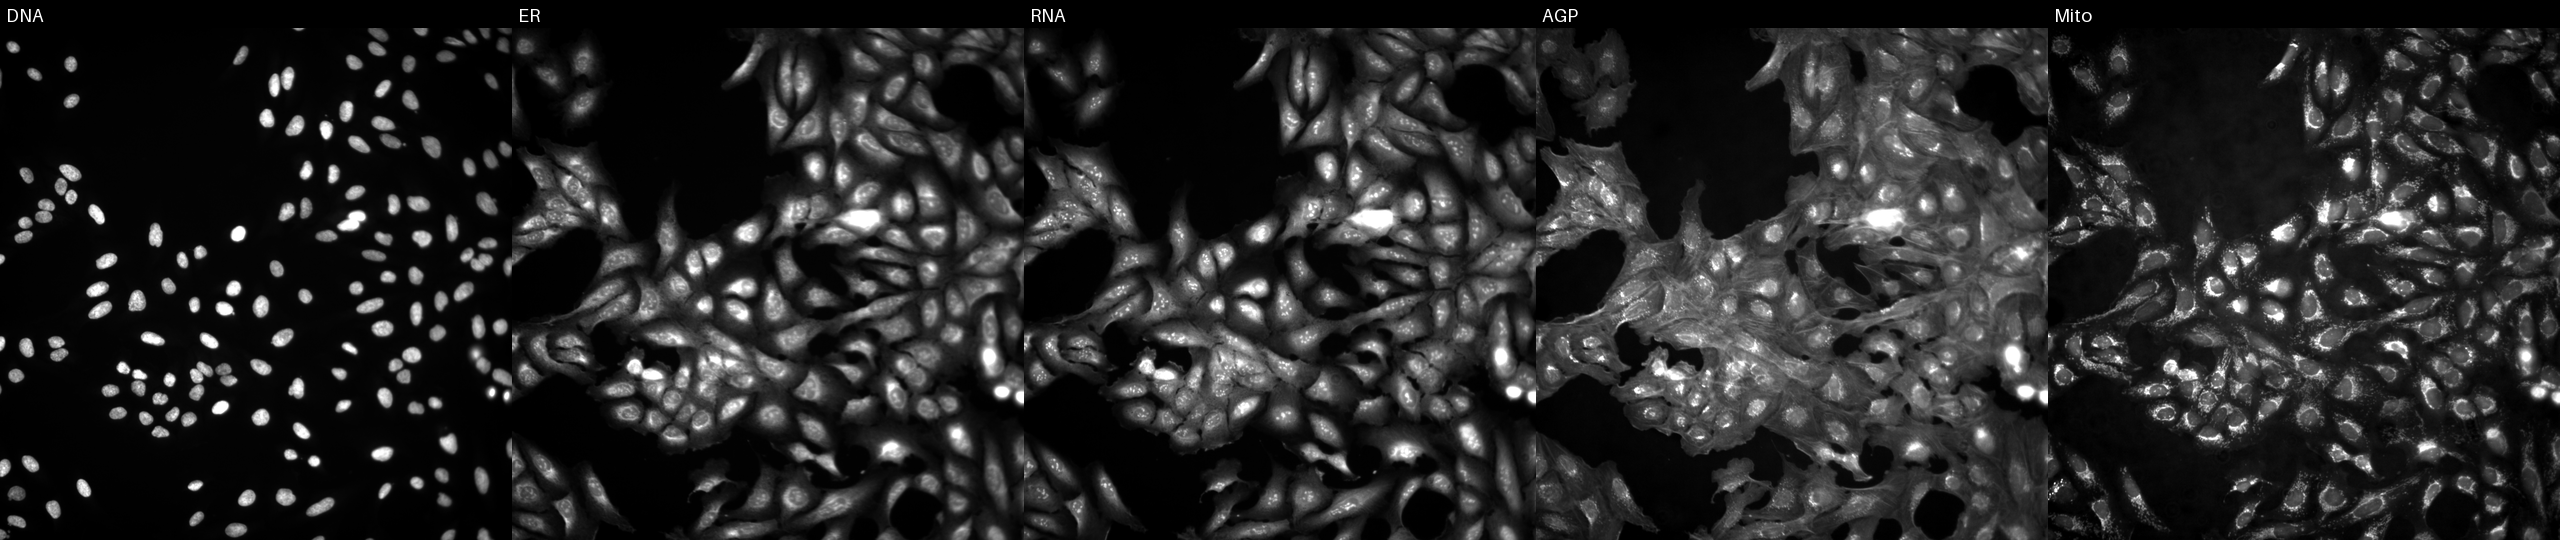
Five-channel Cell Painting image of U2OS cells in an empty control well (no perturbation) (JUMP id JCP2022_999999). The five panels, left to right, show Hoechst 33342, concanavalin A, SYTO 14, phalloidin and WGA, MitoTracker. Source 4, plate BR00124793, well P22.